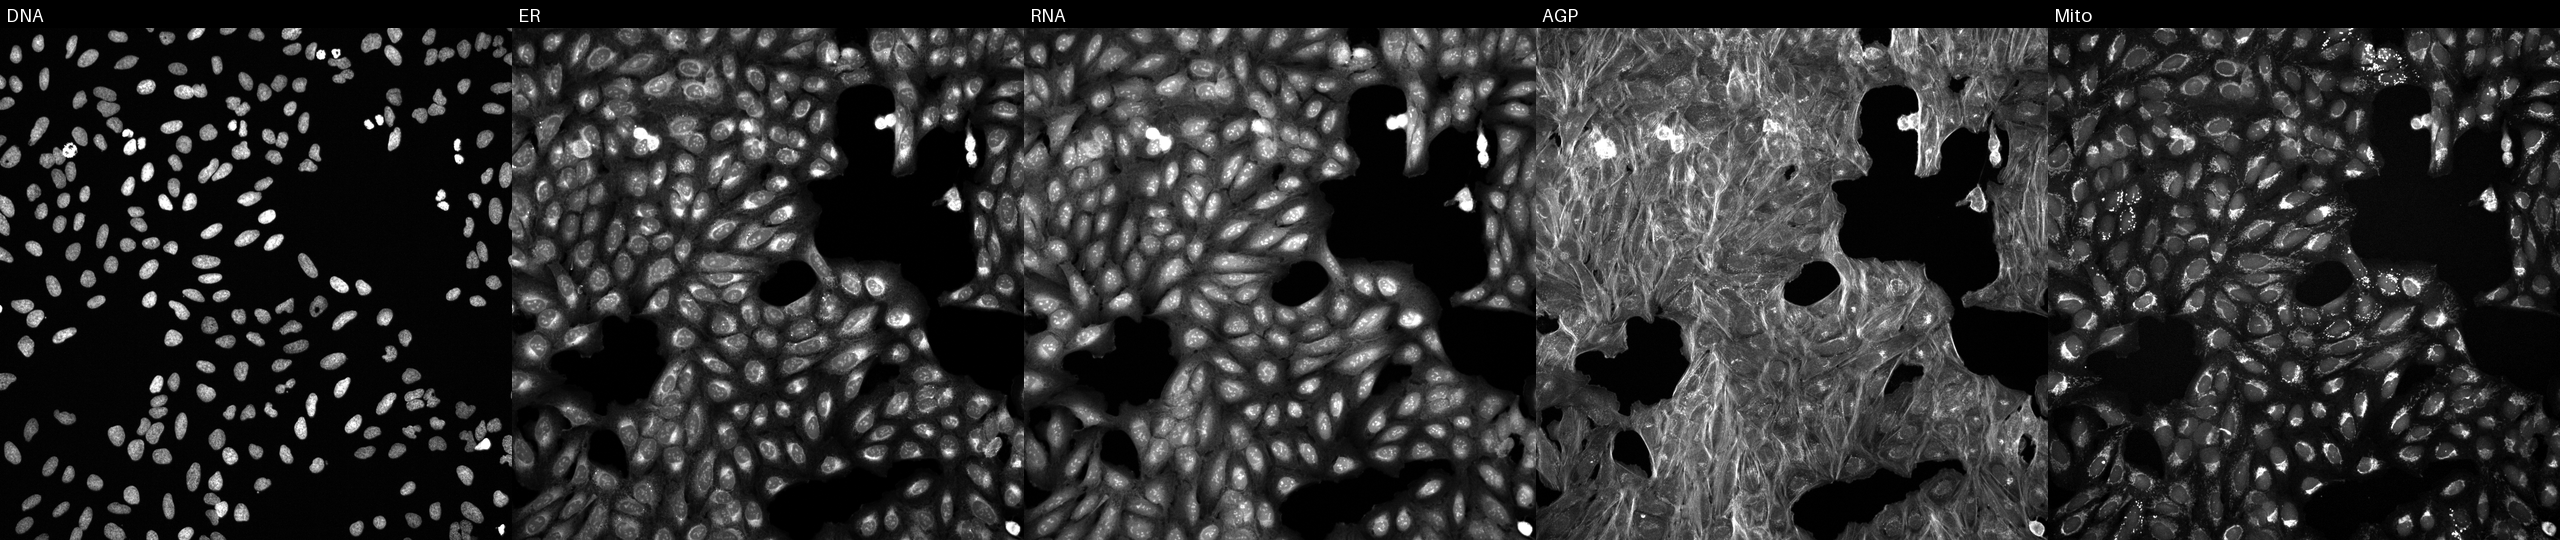
This image strip shows the five Cell Painting channels for a single field of U2OS cells treated with a small-molecule compound. The five panels, left to right, show DNA (nuclei); ER (endoplasmic reticulum); RNA (nucleoli and cytoplasmic RNA); AGP (actin cytoskeleton, Golgi, and plasma membrane); Mito (mitochondria).